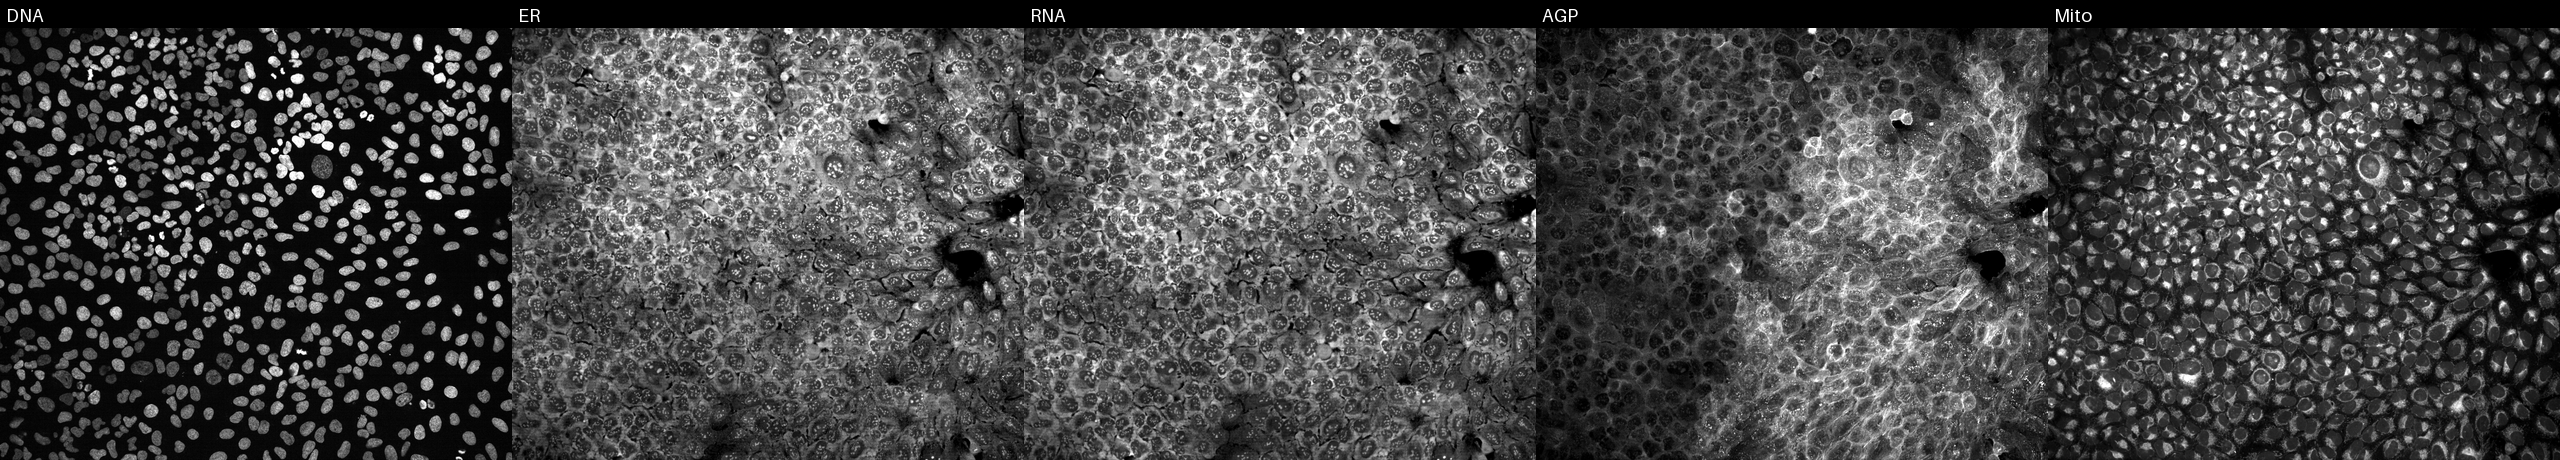
U2OS cells, Cell Painting assay, CRISPR-edited to disrupt NDRG1. Panels show, left to right, Hoechst 33342, concanavalin A, SYTO 14, phalloidin and WGA, MitoTracker. Each panel is percentile-stretched 16-bit fluorescence. Source 13, plate CP-CC9-R6-19, well P17.